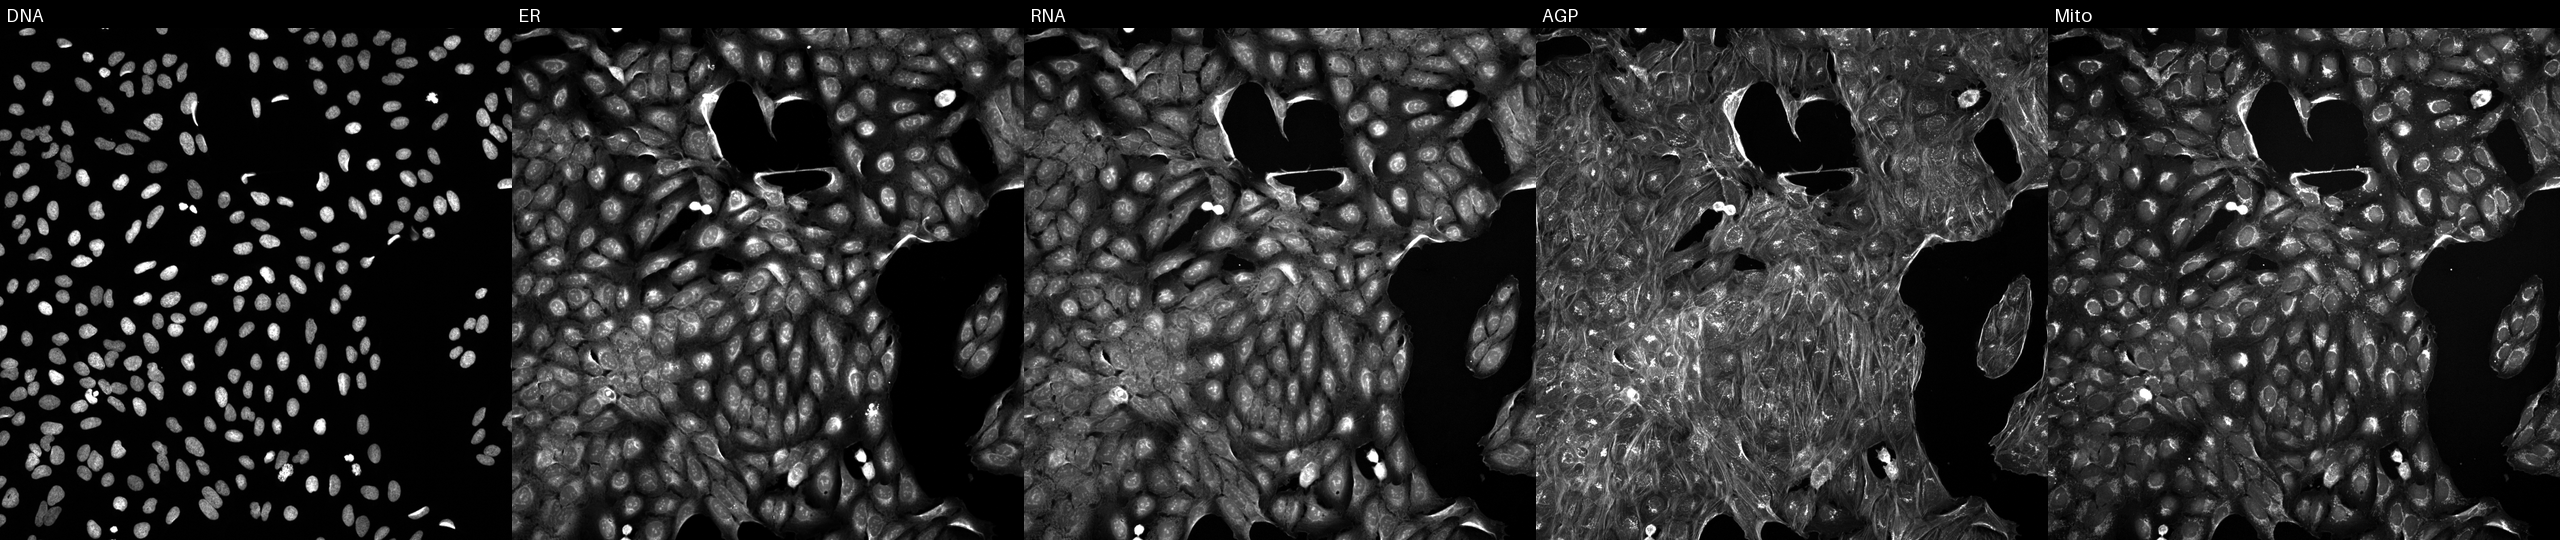
From left to right: DNA, ER, RNA, AGP, and Mito. U2OS osteosarcoma cells exposed to a small-molecule compound (InChIKey XDFKWGIBQMHSOH-UHFFFAOYSA-N) [SMILES: O=C(c1ccc(Cl)cc1)N(Cc1ccccc1)C1CCCCC1]. Cell Painting assay, JUMP-CP dataset.